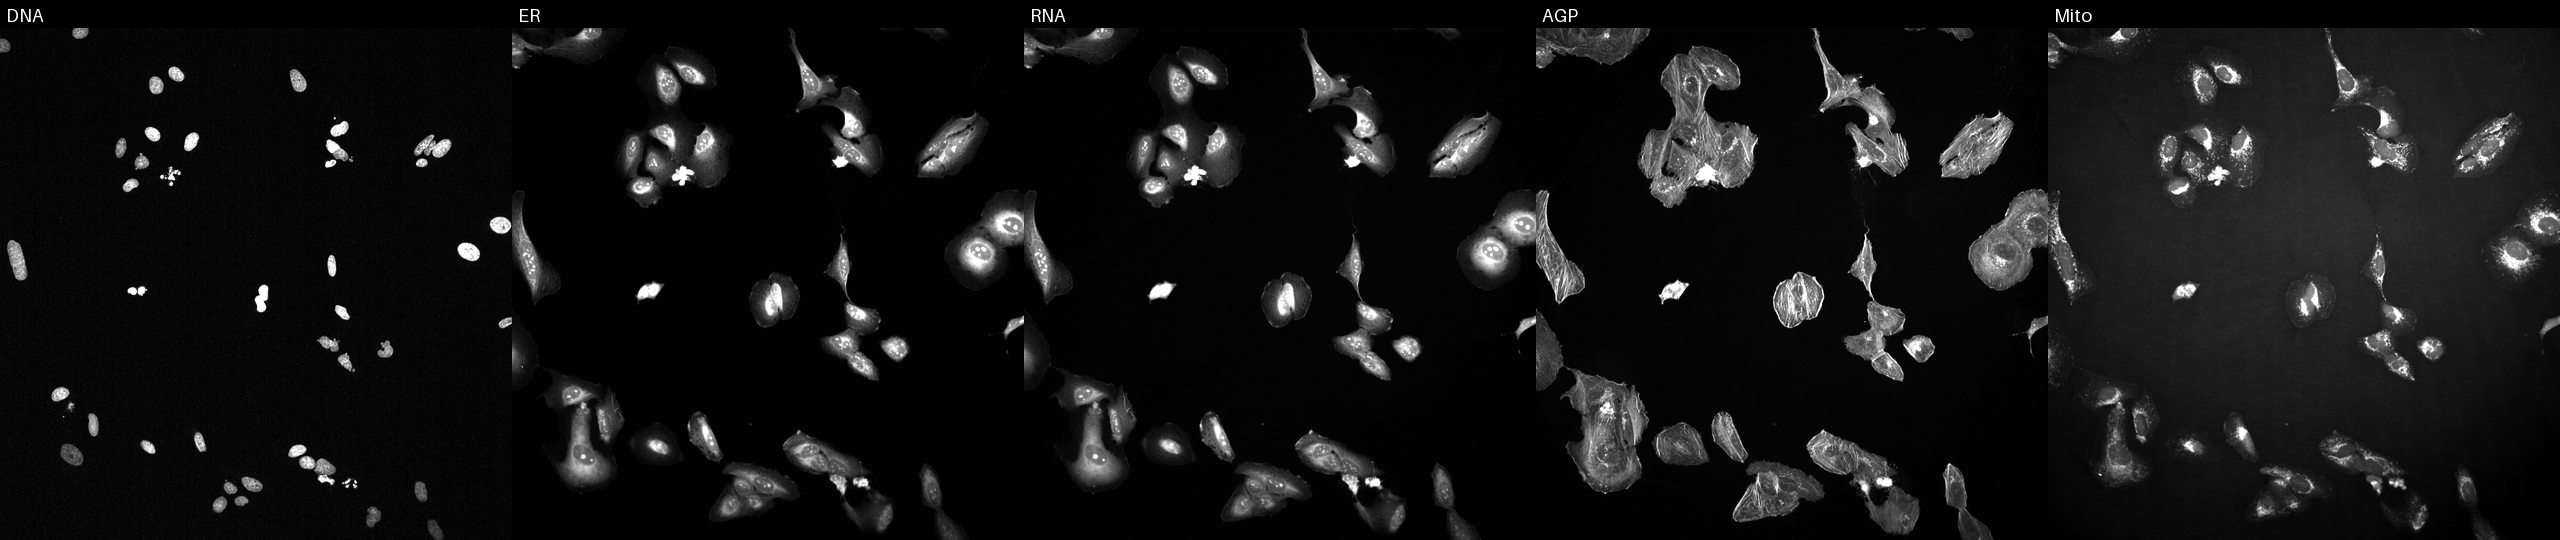
Five-channel Cell Painting image of U2OS cells exposed to the positive-control compound TC-S-7004 (JUMP id JCP2022_012818). Panels show, left to right, Hoechst 33342, concanavalin A, SYTO 14, phalloidin and WGA, MitoTracker.